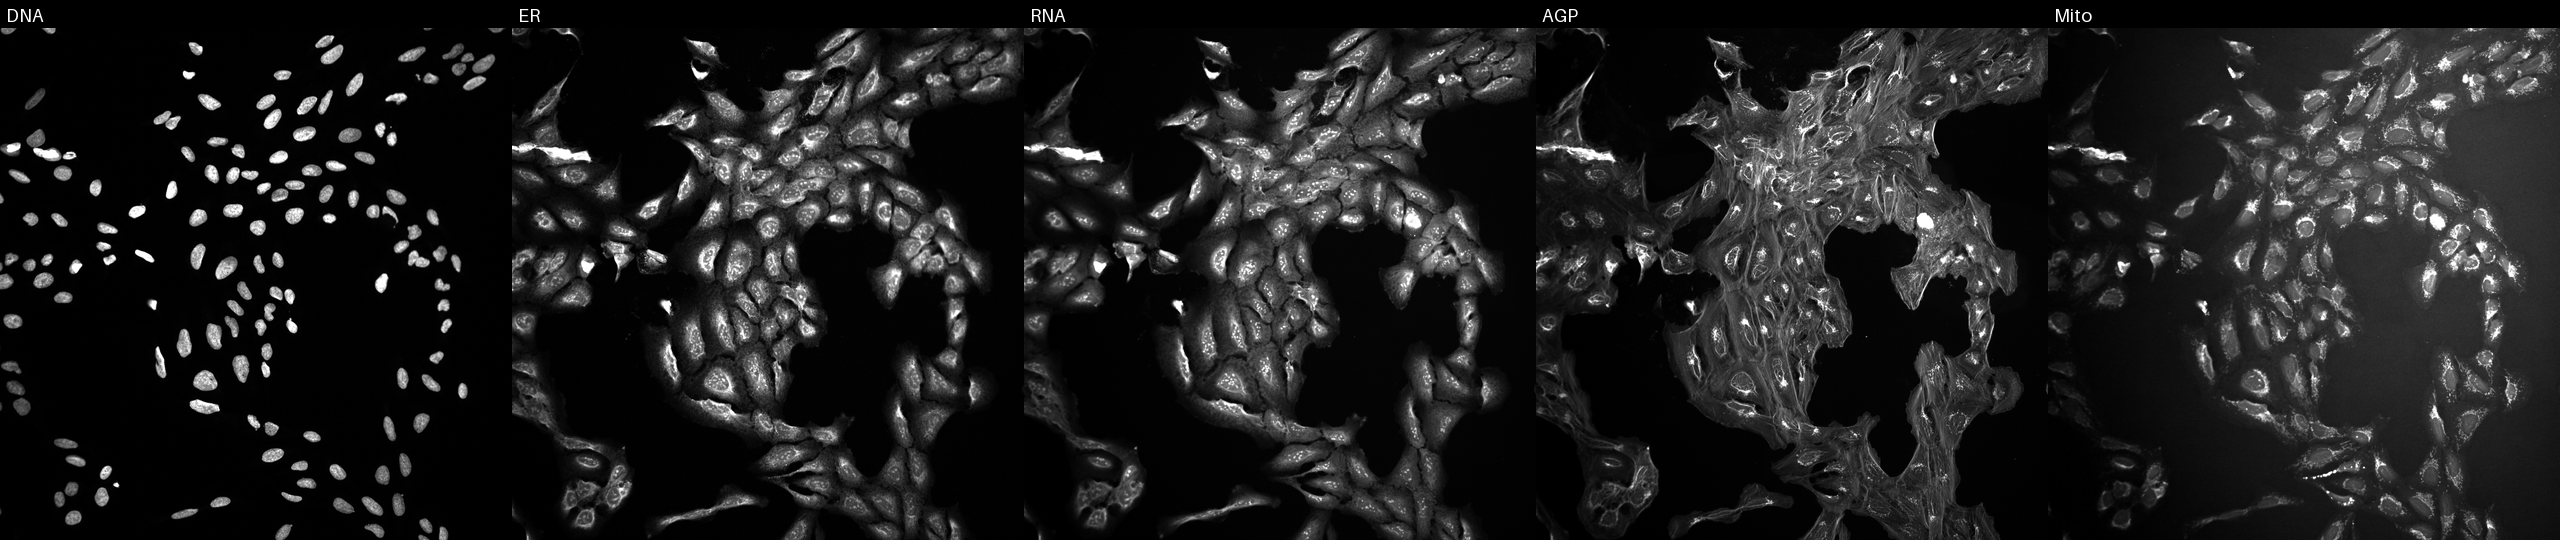
U2OS cells, Cell Painting assay, perturbed with a small-molecule compound (InChIKey APMNWXMVEDMOAB-UHFFFAOYSA-N) [SMILES: COc1ccnc(N2CCC(COc3cc(C4CC4)ncn3)CC2)n1]. From left to right: DNA (nuclei); ER (endoplasmic reticulum); RNA (nucleoli and cytoplasmic RNA); AGP (actin cytoskeleton, Golgi, and plasma membrane); Mito (mitochondria). Each panel is percentile-stretched 16-bit fluorescence.